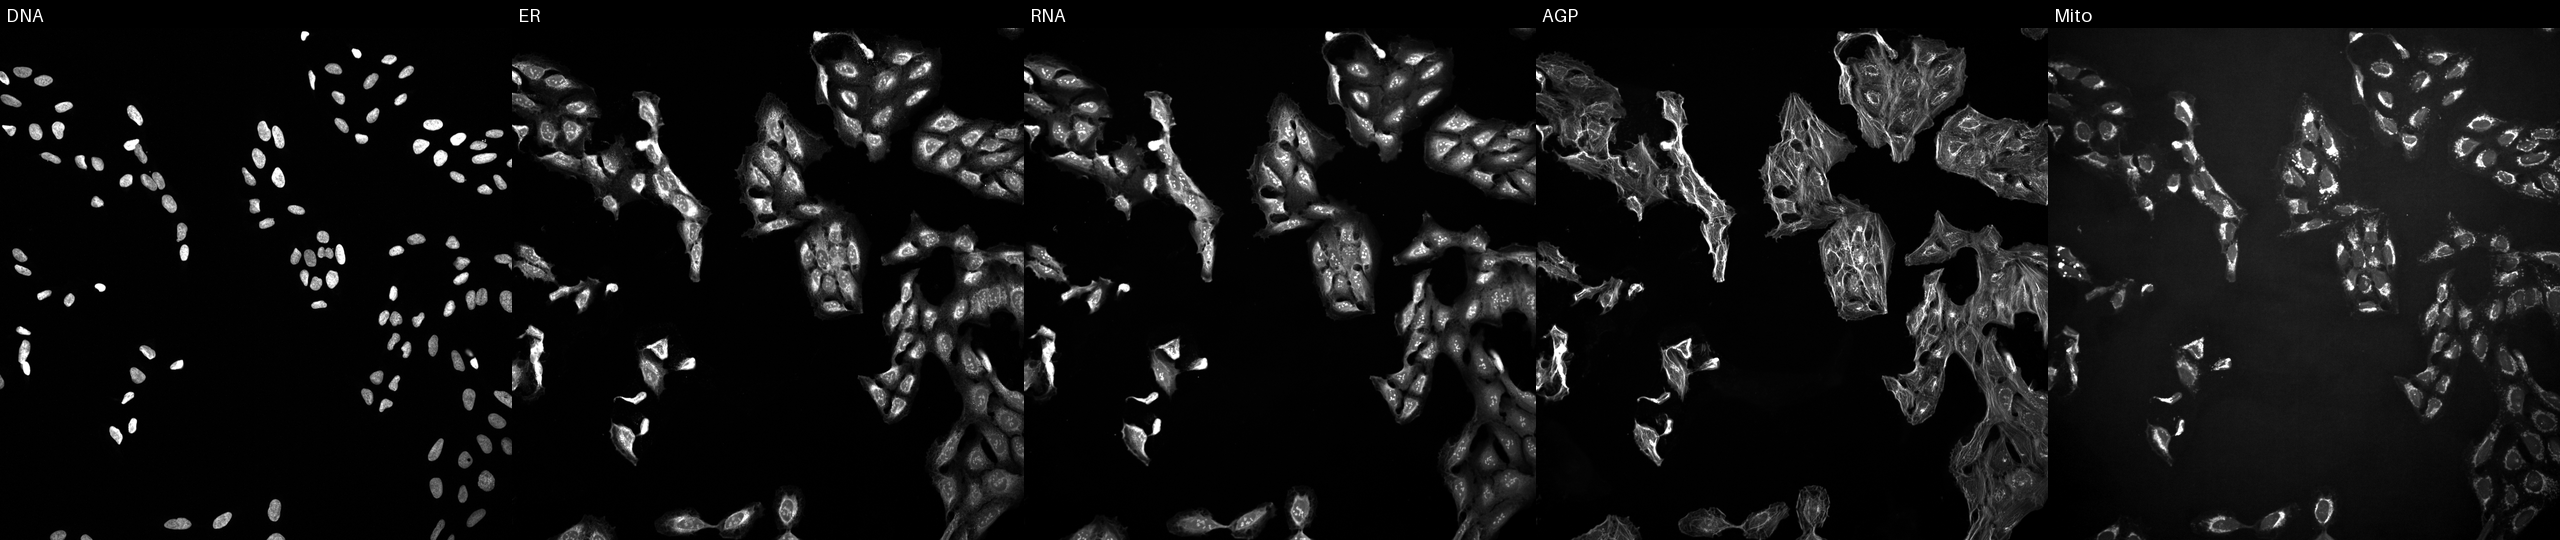
High-content fluorescence microscopy (Cell Painting). Cell line: U2OS. Perturbation: perturbed with a small-molecule compound (InChIKey PMXMIIMHBWHSKN-UHFFFAOYSA-N) (JUMP id JCP2022_069672). Panels show, left to right, DNA, ER, RNA, AGP, and Mito.